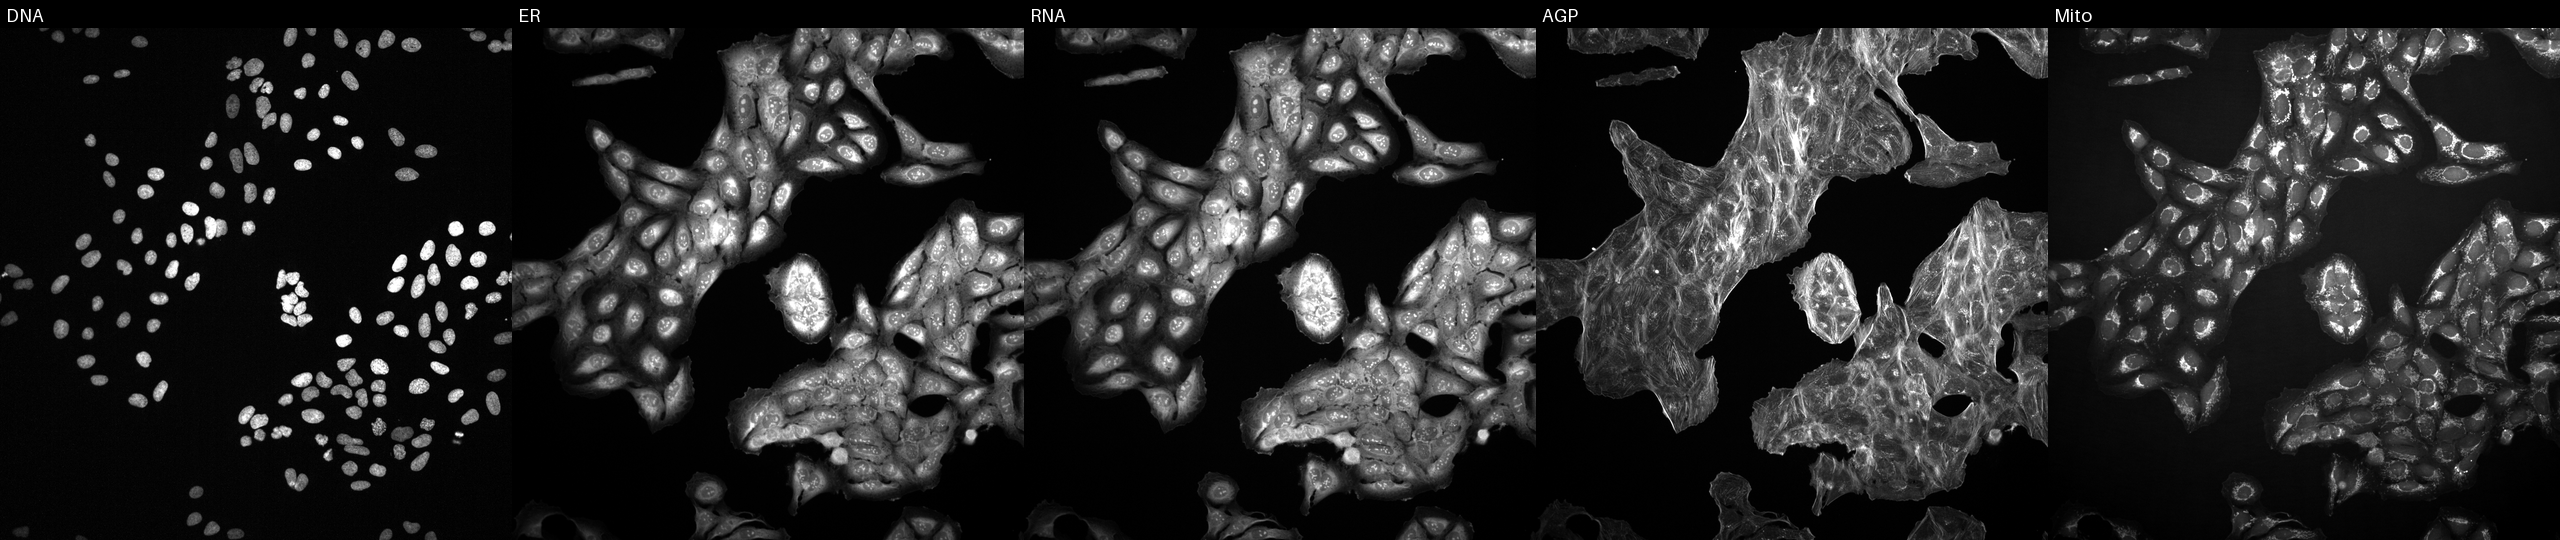
This image strip shows the five Cell Painting channels for a single field of U2OS cells perturbed with a small-molecule compound (InChIKey UCAGLBKTLXCODC-UHFFFAOYSA-N) [SMILES: NS(=O)(=O)c1ccc(C(=O)O)cc1] (JUMP id JCP2022_088224). From left to right: DNA, ER, RNA, AGP, and Mito. Source 2, plate 1053597936, well K03.